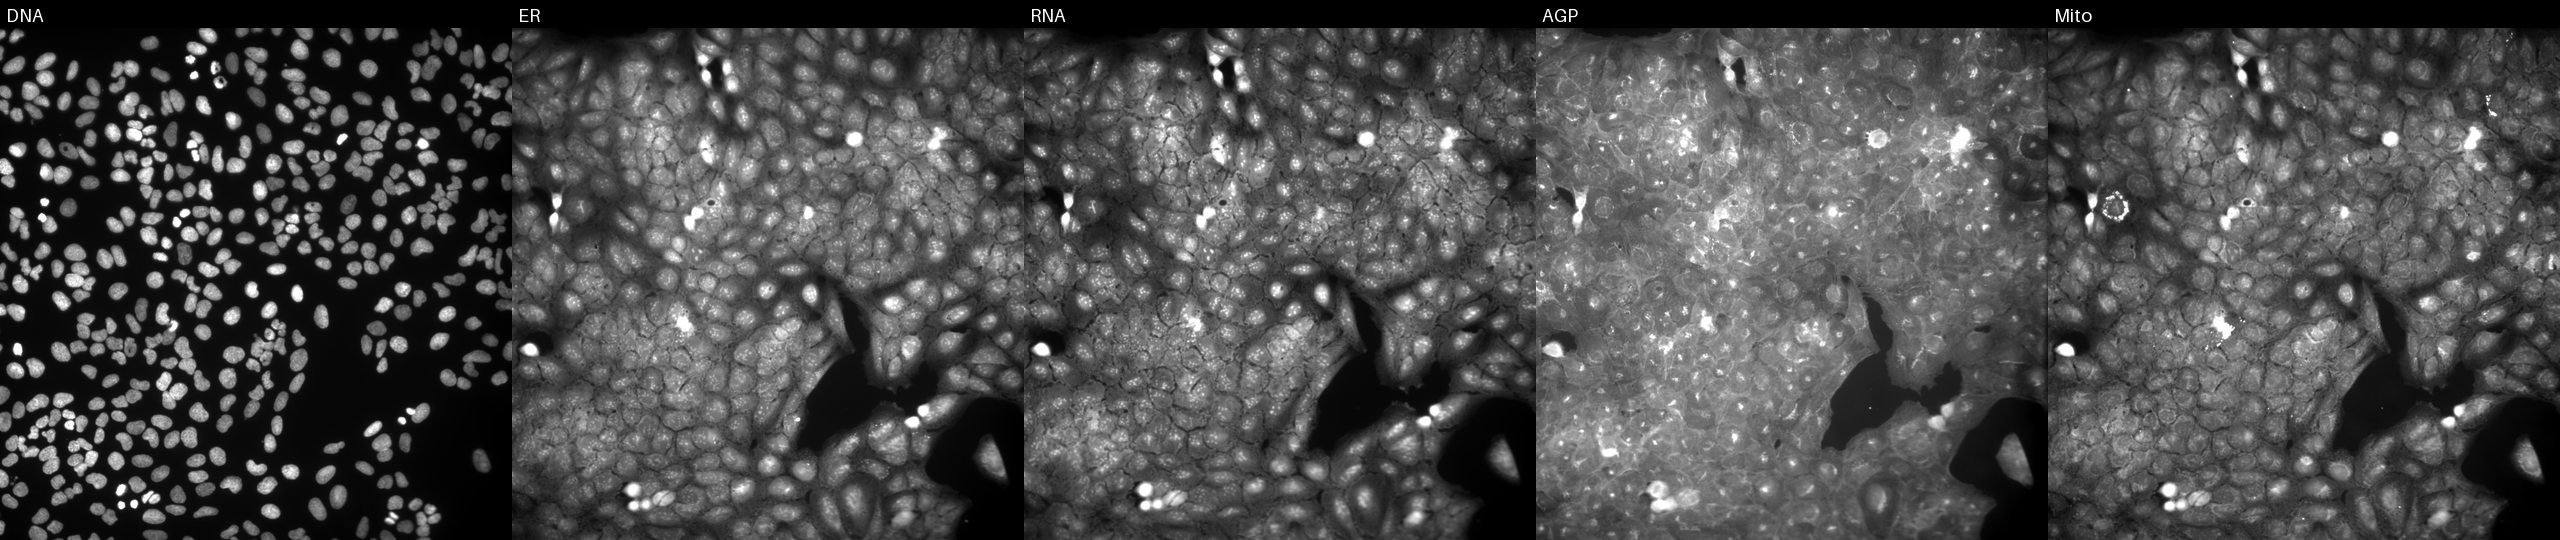
High-content fluorescence microscopy (Cell Painting). Cell line: U2OS. Perturbation: exposed to a small-molecule compound. Channels (left→right): DNA (nuclei); ER (endoplasmic reticulum); RNA (nucleoli and cytoplasmic RNA); AGP (actin cytoskeleton, Golgi, and plasma membrane); Mito (mitochondria). Source 9, plate GR00003381, well W38.